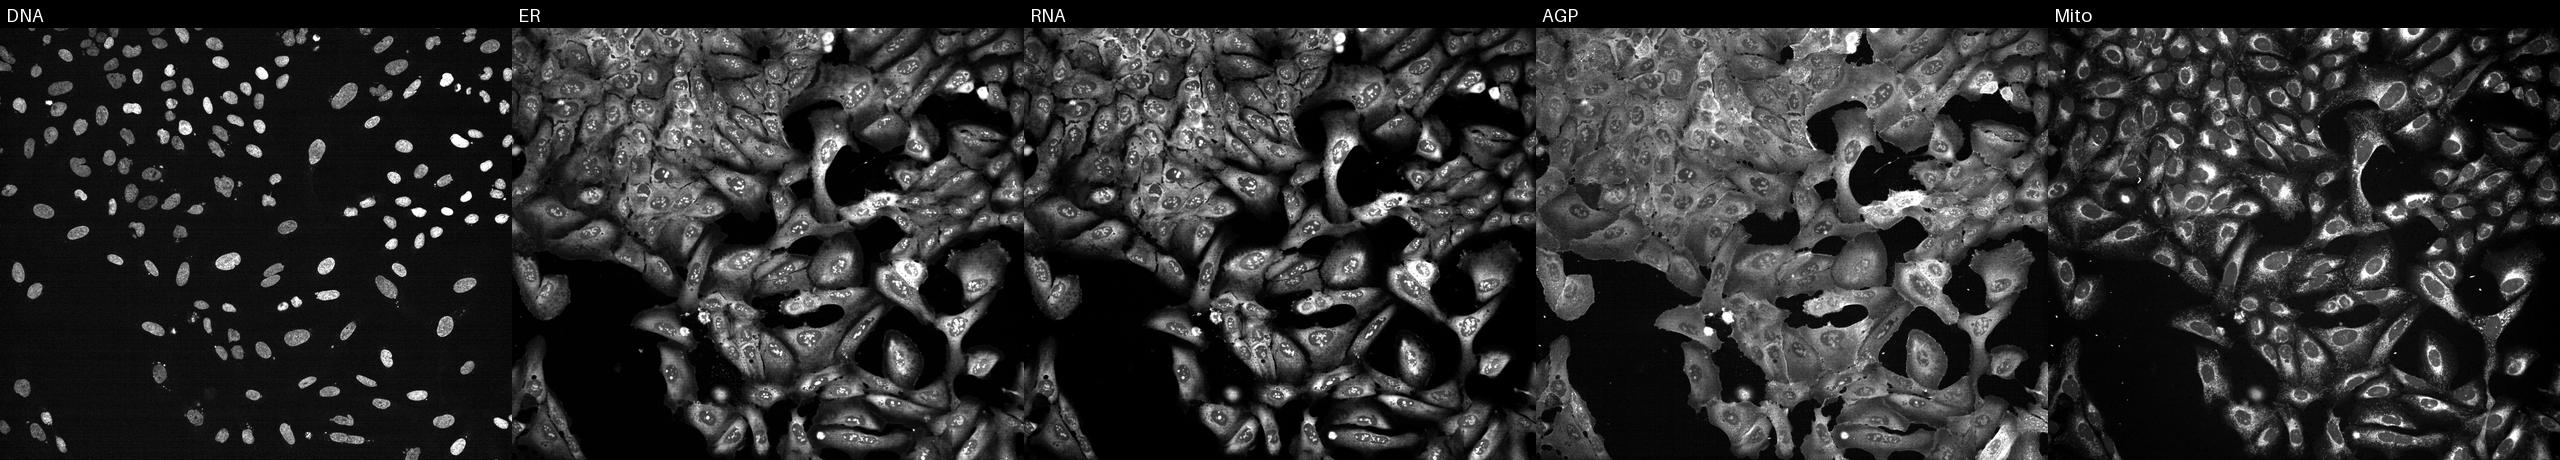
U2OS cells, Cell Painting assay, with LRP10 knocked out by CRISPR. Panels show, left to right, DNA, ER, RNA, AGP, and Mito. Each panel is percentile-stretched 16-bit fluorescence.